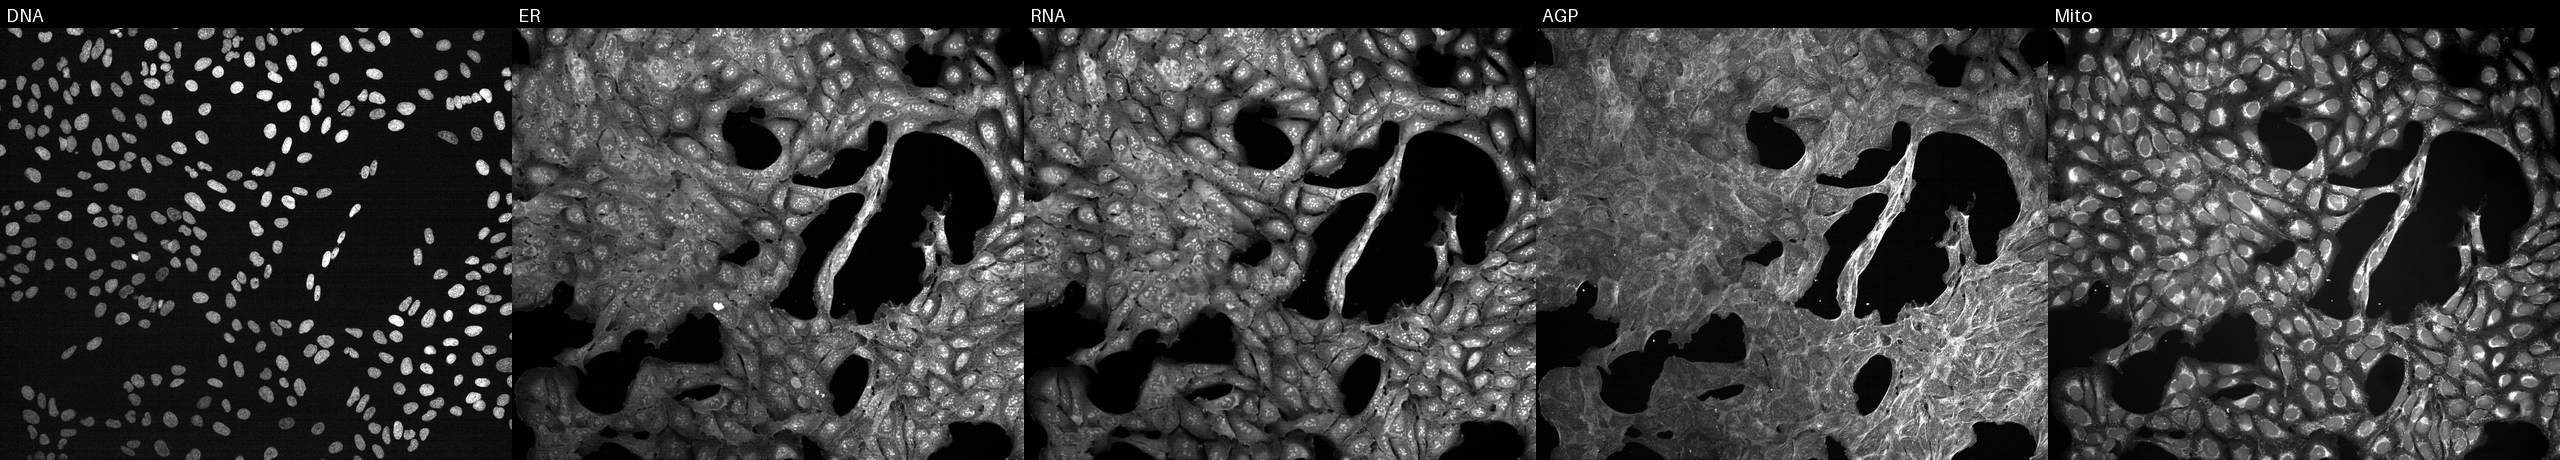
High-content fluorescence microscopy (Cell Painting). Cell line: U2OS. Perturbation: treated with a small-molecule compound (JUMP id JCP2022_083372). Channels (left→right): Hoechst 33342, concanavalin A, SYTO 14, phalloidin and WGA, MitoTracker.